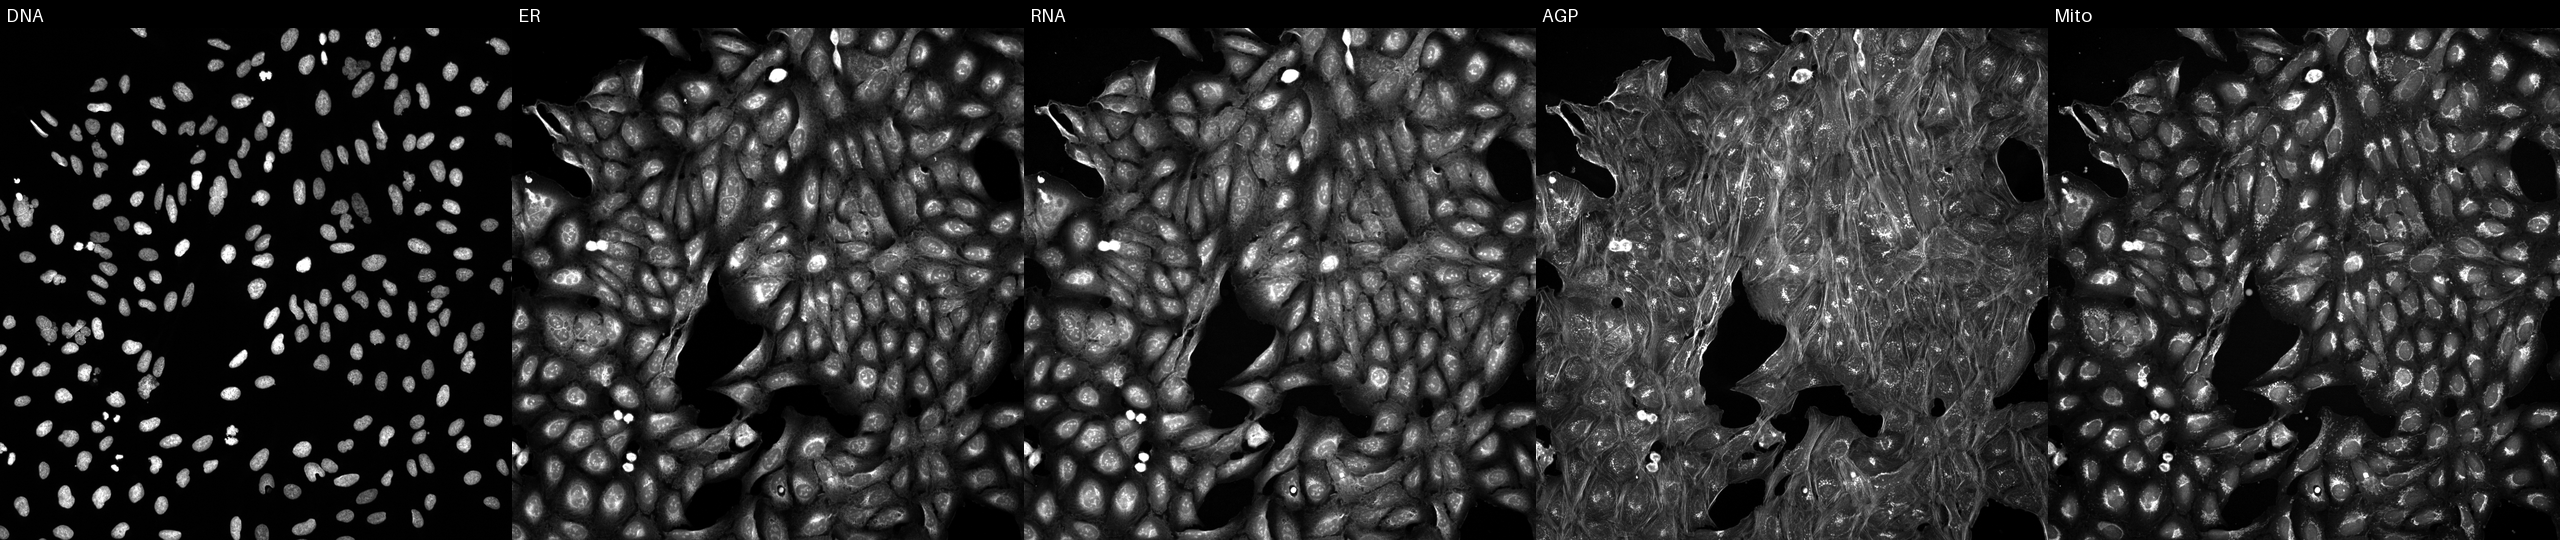
The five panels, left to right, show DNA, ER, RNA, AGP, and Mito. U2OS osteosarcoma cells treated with a small-molecule compound [SMILES: COC(C(=O)n1cc2[nH][nH]c(=NC(O)c3ccc(N4CCN(C)CC4)cc3)c2c1)c1ccccc1]. Cell Painting assay, JUMP-CP dataset. Source 5, plate ACPJUM032, well J14.